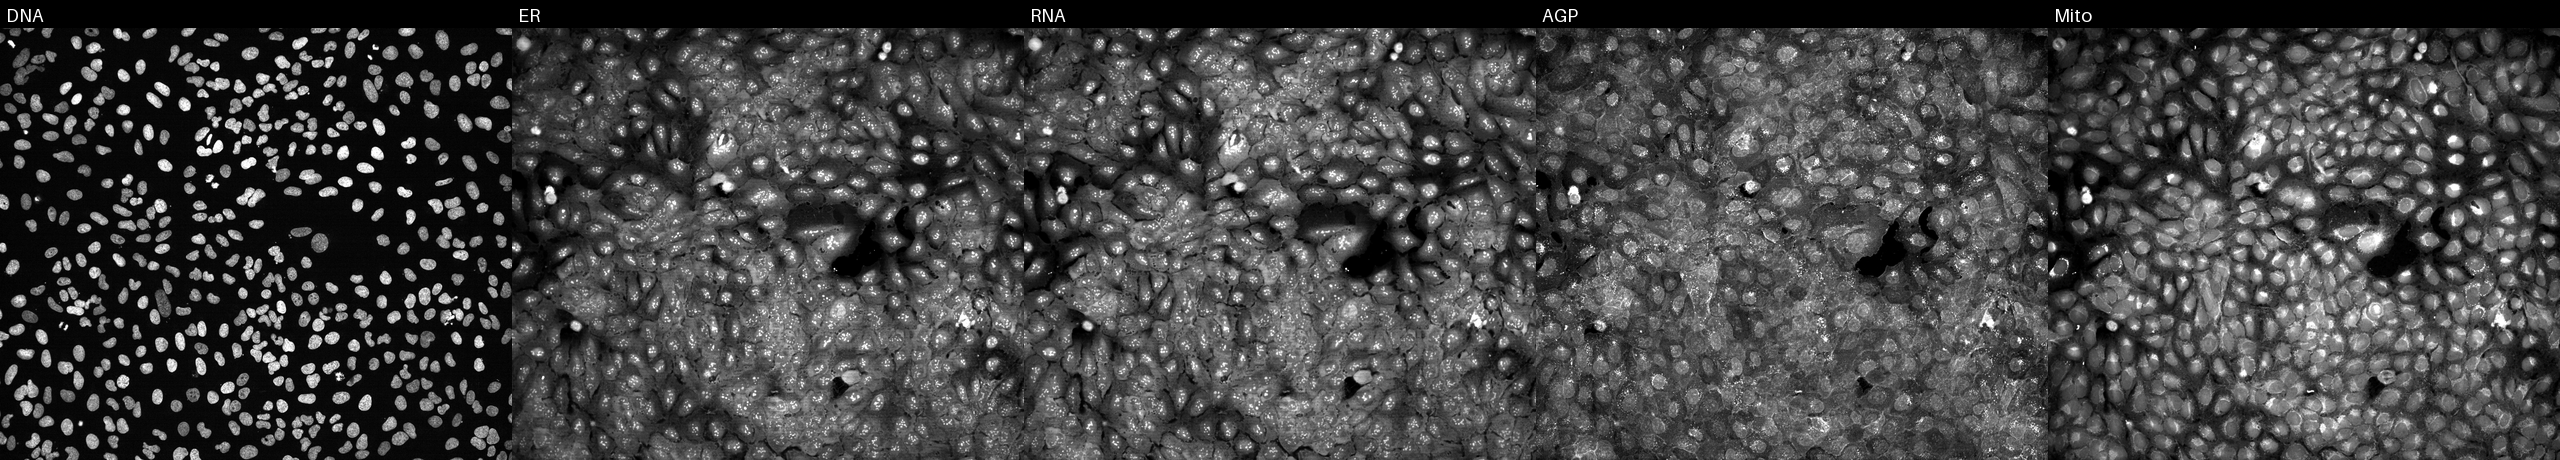
JUMP Cell Painting — CRISPR plate. U2OS cells following CRISPR knockout of UGDH. Panels show, left to right, Hoechst 33342, concanavalin A, SYTO 14, phalloidin and WGA, MitoTracker.